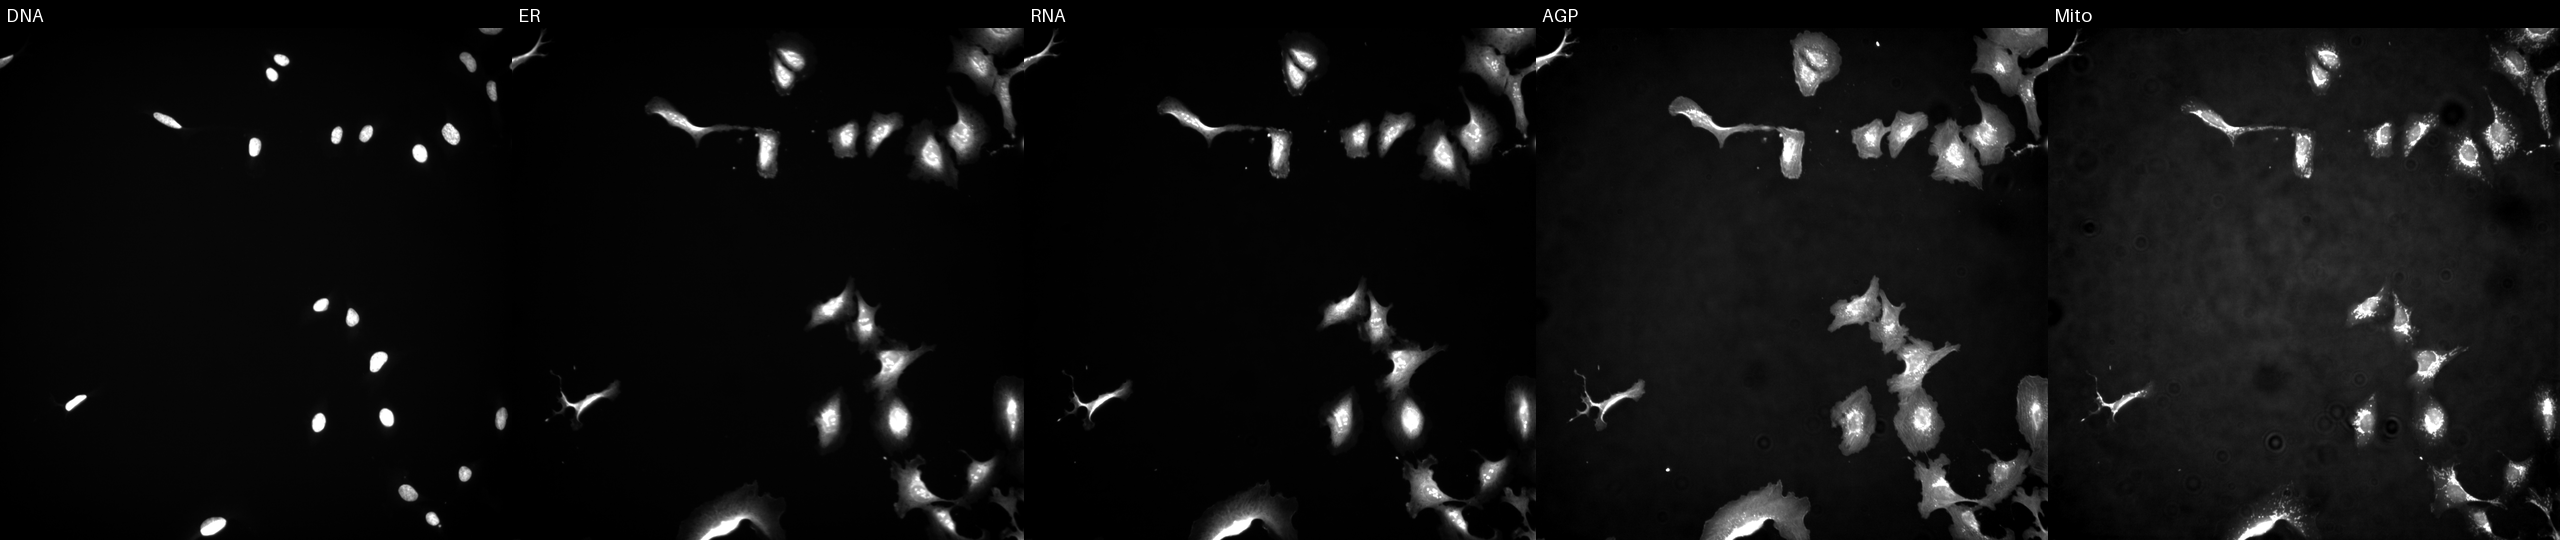
Panels show, left to right, DNA, ER, RNA, AGP, and Mito. U2OS osteosarcoma cells overexpressing BMP2K via ORF transduction (JUMP id JCP2022_914317). Cell Painting assay, JUMP-CP dataset. Source 4, plate BR00123945, well I01.